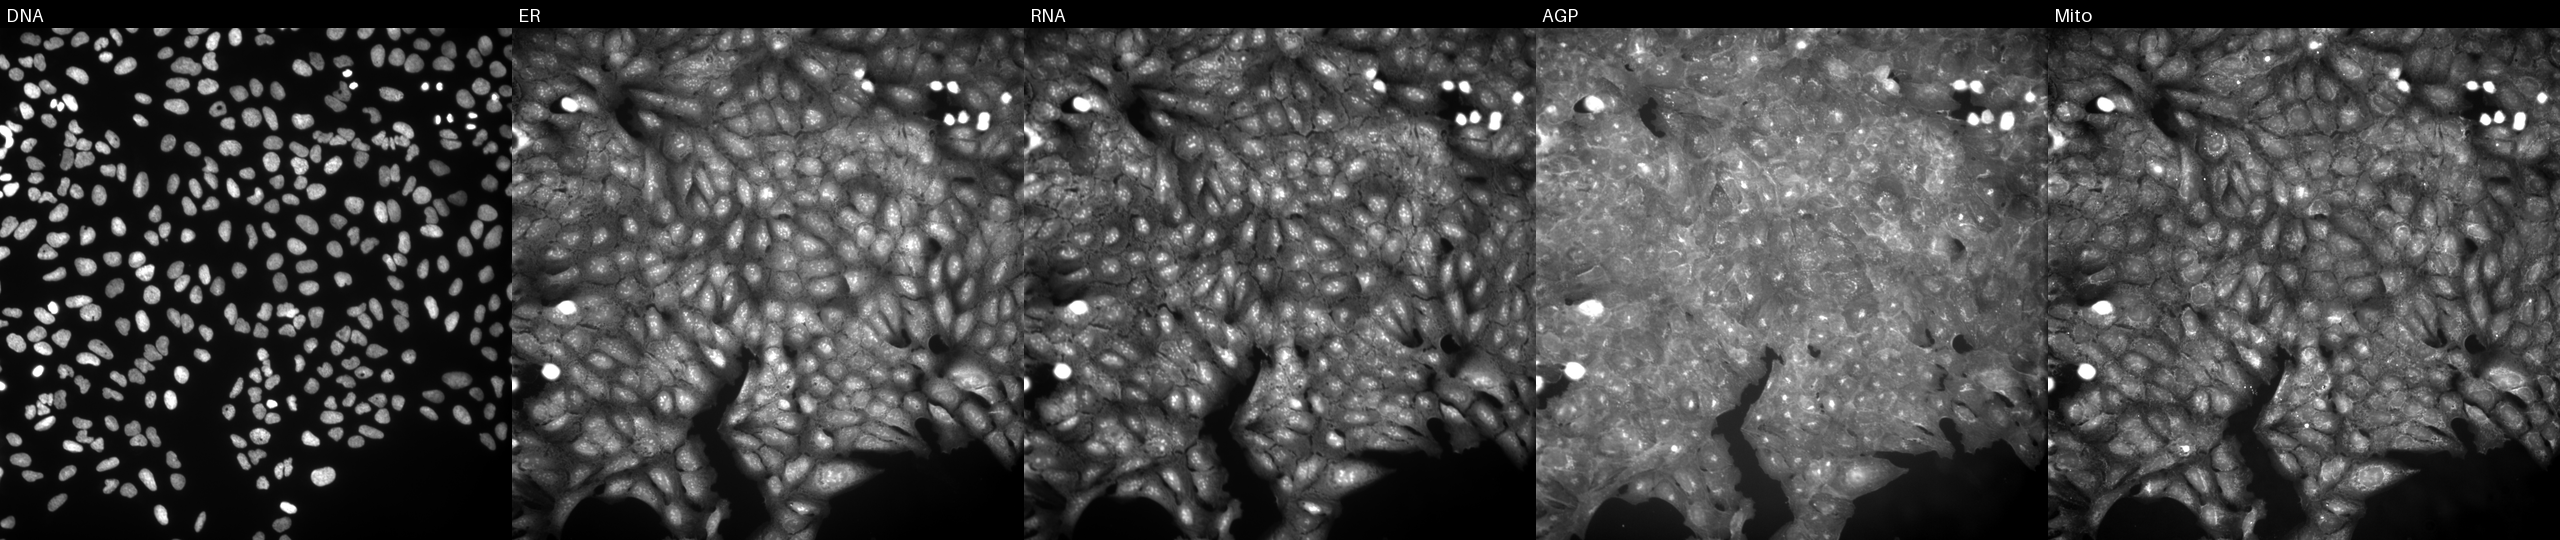
U2OS cells, Cell Painting assay, exposed to a small-molecule compound (InChIKey VJWMTHKSCFHADK-UHFFFAOYSA-N) (JUMP id JCP2022_094441). Channels (left→right): DNA (nuclei); ER (endoplasmic reticulum); RNA (nucleoli and cytoplasmic RNA); AGP (actin cytoskeleton, Golgi, and plasma membrane); Mito (mitochondria). Each panel is percentile-stretched 16-bit fluorescence. Source 9, plate GR00003382, well N22.